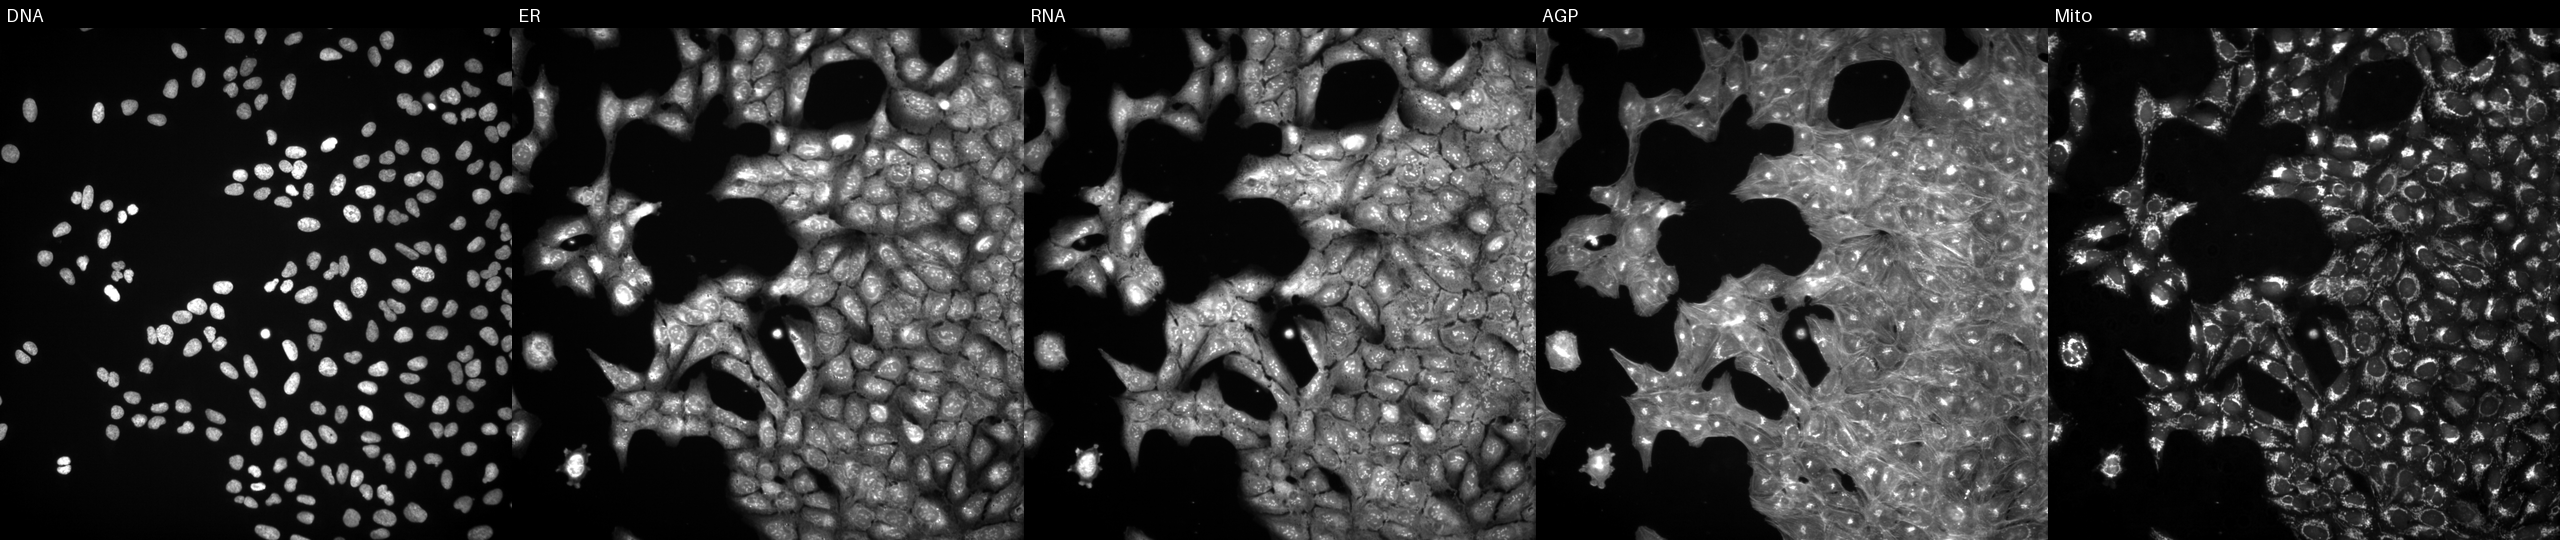
This image strip shows the five Cell Painting channels for a single field of U2OS cells exposed to a small-molecule compound (InChIKey SUPOPAJBYFZIGO-UHFFFAOYSA-N) [SMILES: Nc1cc(Cl)ccc1C(=O)OCC(=O)NC(=O)NCc1ccccc1] (JUMP id JCP2022_085724). The five panels, left to right, show DNA, ER, RNA, AGP, and Mito. Source 3, plate BR5867b3, well E09.